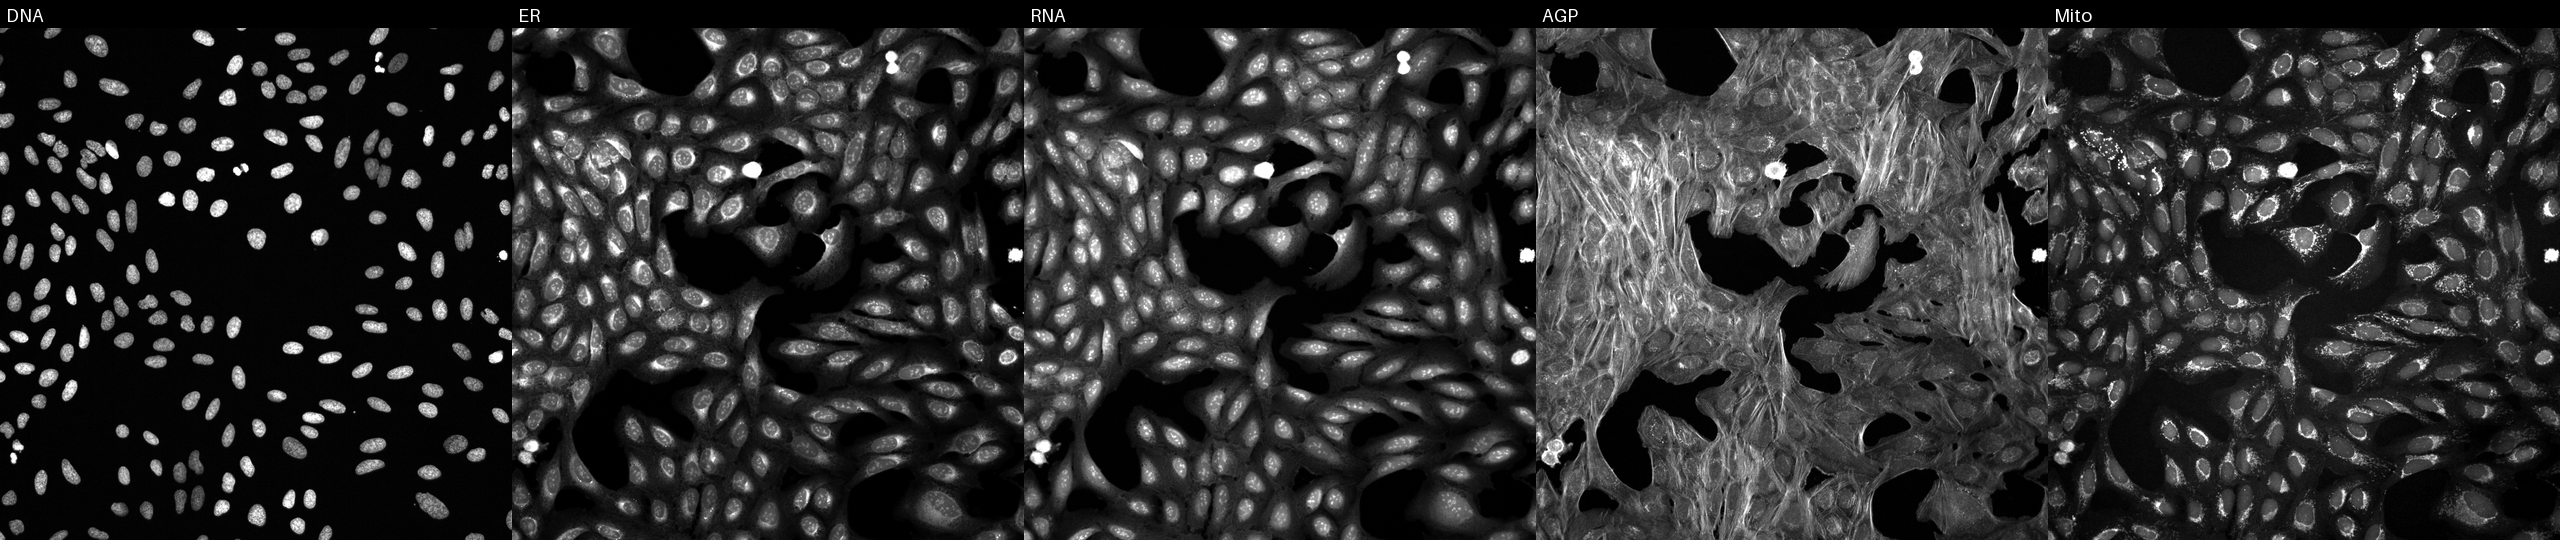
From left to right: Hoechst 33342, concanavalin A, SYTO 14, phalloidin and WGA, MitoTracker. U2OS osteosarcoma cells perturbed with a small-molecule compound (InChIKey CIYCURPBXLLBOA-UHFFFAOYSA-N). Cell Painting assay, JUMP-CP dataset.